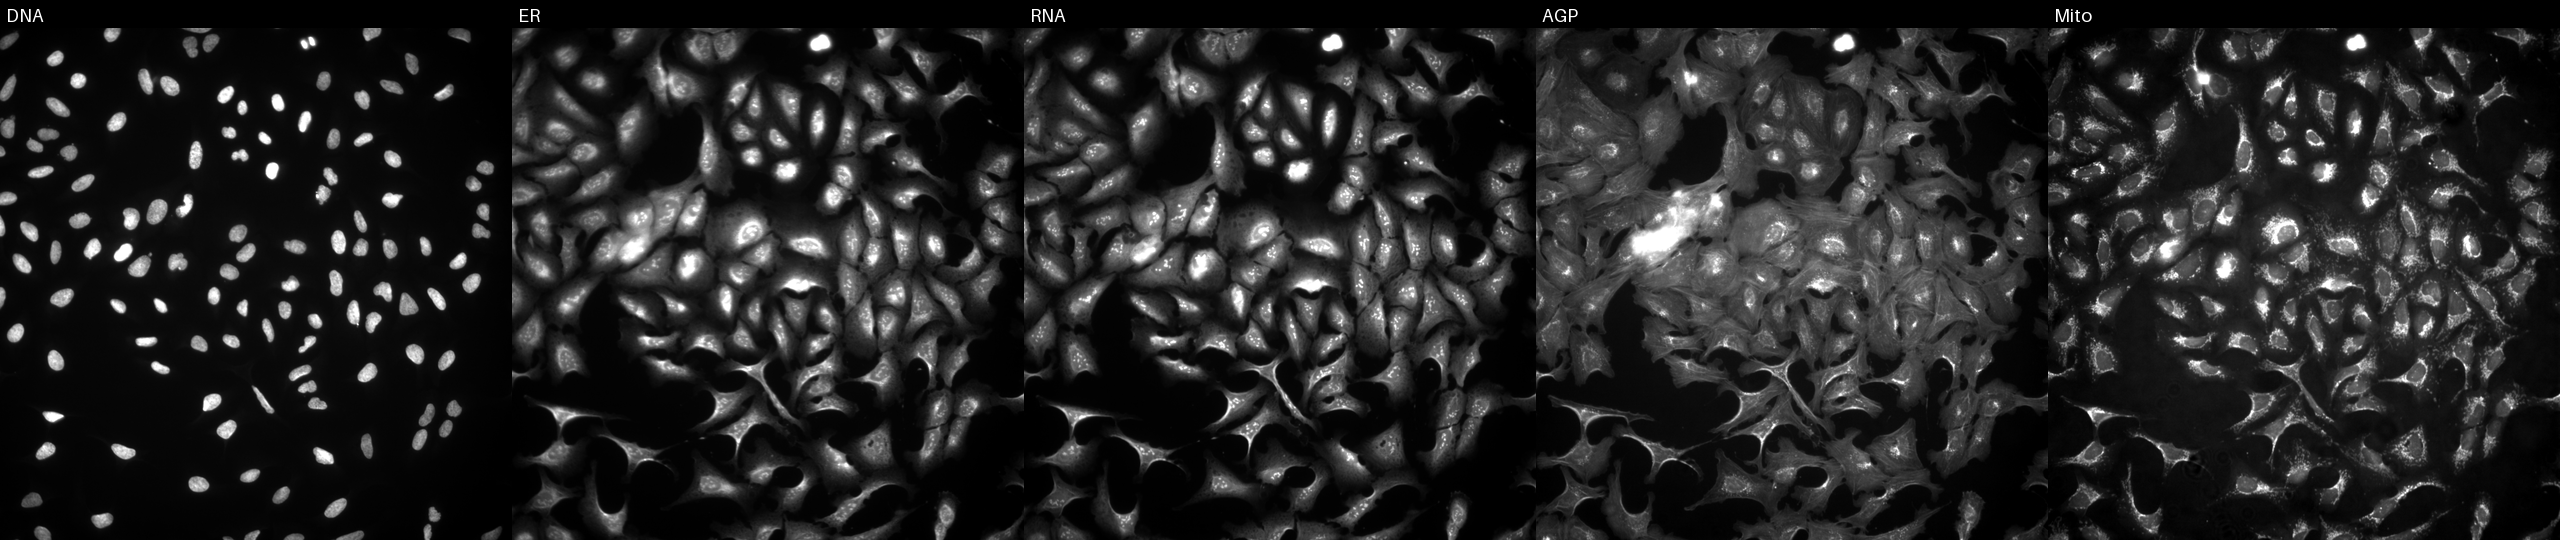
This image strip shows the five Cell Painting channels for a single field of U2OS cells with XLOC_l2_013393 overexpressed (ORF). From left to right: Hoechst 33342, concanavalin A, SYTO 14, phalloidin and WGA, MitoTracker.